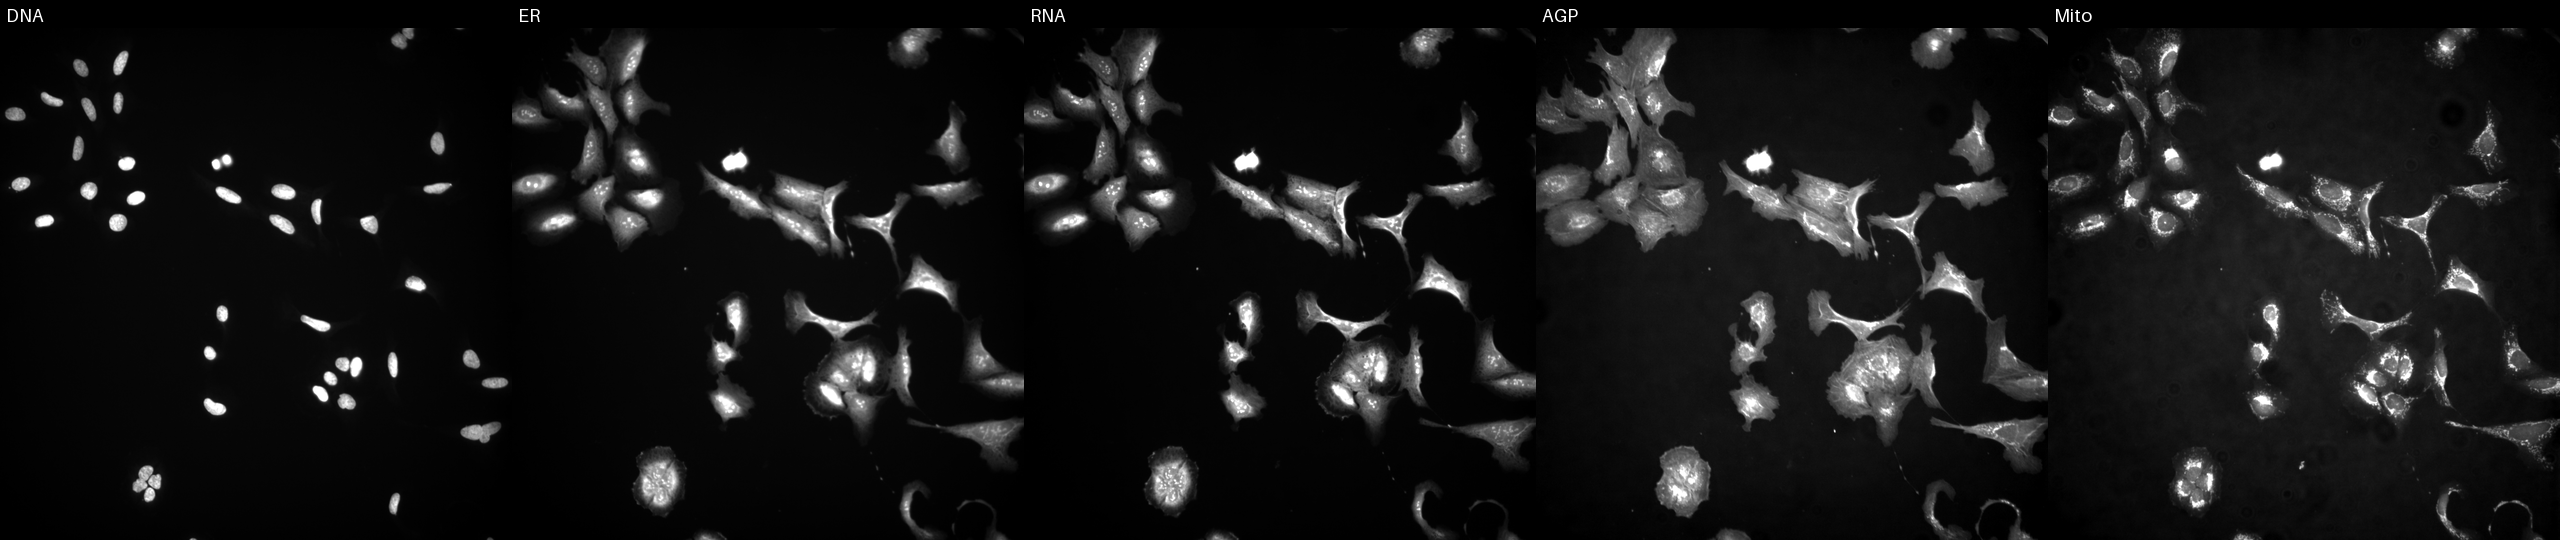
Five-channel Cell Painting image of U2OS cells transduced with an ORF construct for CREB3 (JUMP id JCP2022_902300). From left to right: Hoechst 33342, concanavalin A, SYTO 14, phalloidin and WGA, MitoTracker. Source 4, plate BR00117035, well I15.